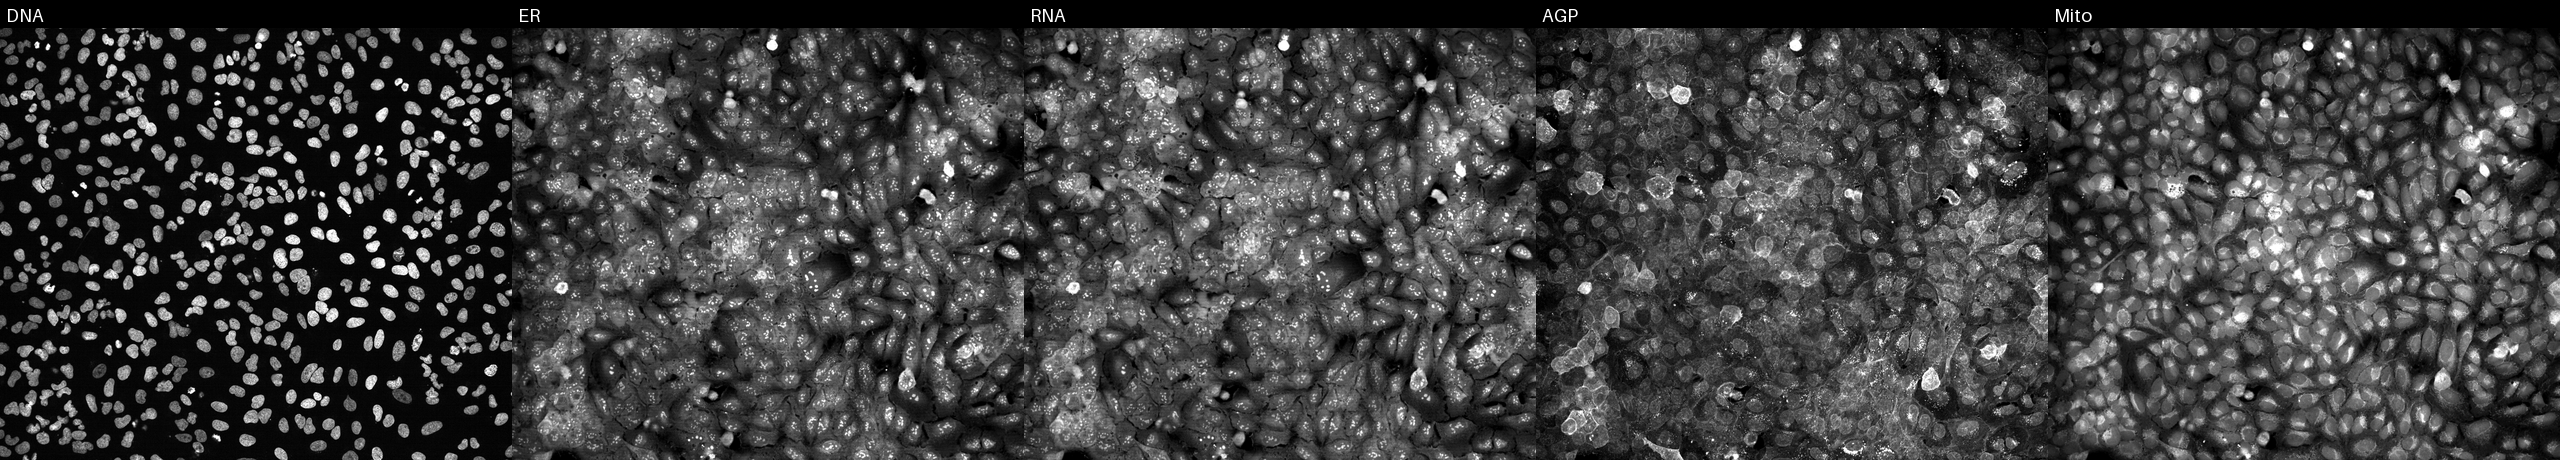
High-content fluorescence microscopy (Cell Painting). Cell line: U2OS. Perturbation: following CRISPR knockout of ATP4A. From left to right: DNA, ER, RNA, AGP, and Mito. Source 13, plate CP-CC9-R1-02, well C04.